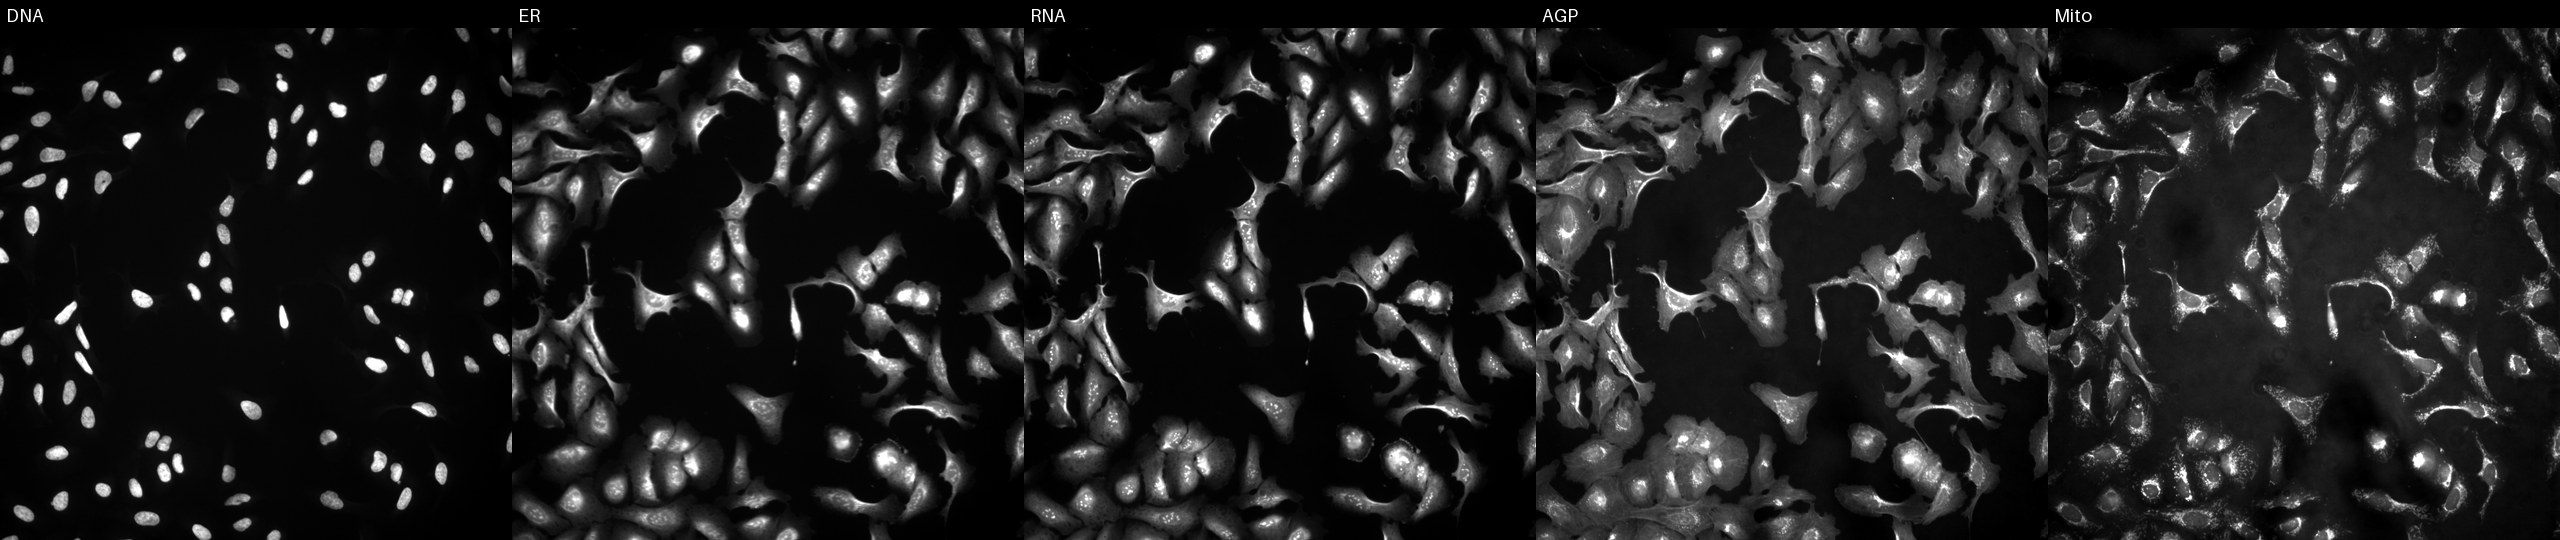
High-content fluorescence microscopy (Cell Painting). Cell line: U2OS. Perturbation: transduced with an ORF construct for VPS25 (JUMP id JCP2022_904098). From left to right: DNA, ER, RNA, AGP, and Mito.